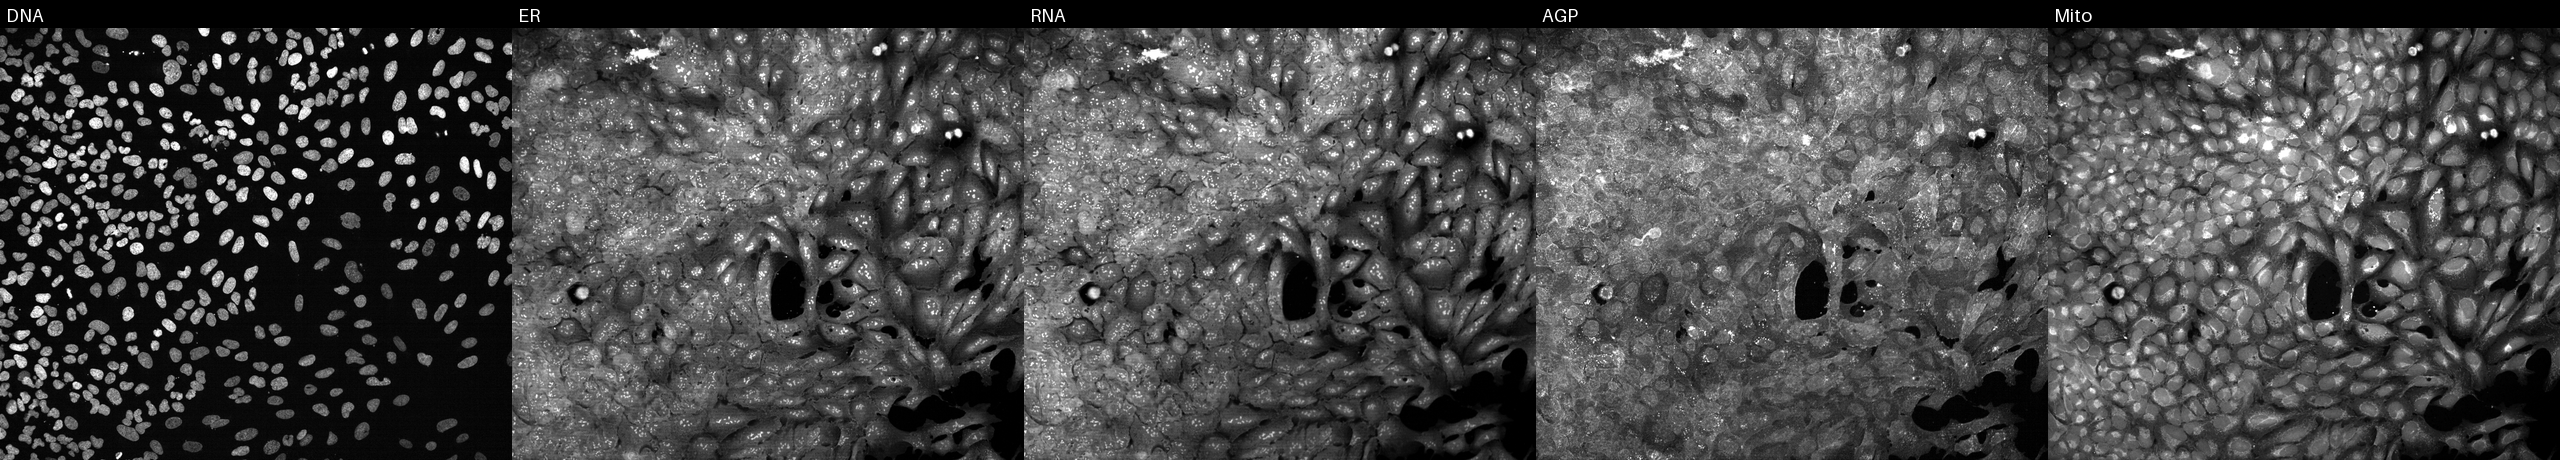
This image strip shows the five Cell Painting channels for a single field of U2OS cells CRISPR-edited to disrupt EEF1B2 (JUMP id JCP2022_802009). Panels show, left to right, Hoechst 33342, concanavalin A, SYTO 14, phalloidin and WGA, MitoTracker. Source 13, plate CP-CC9-R1-01, well I15.